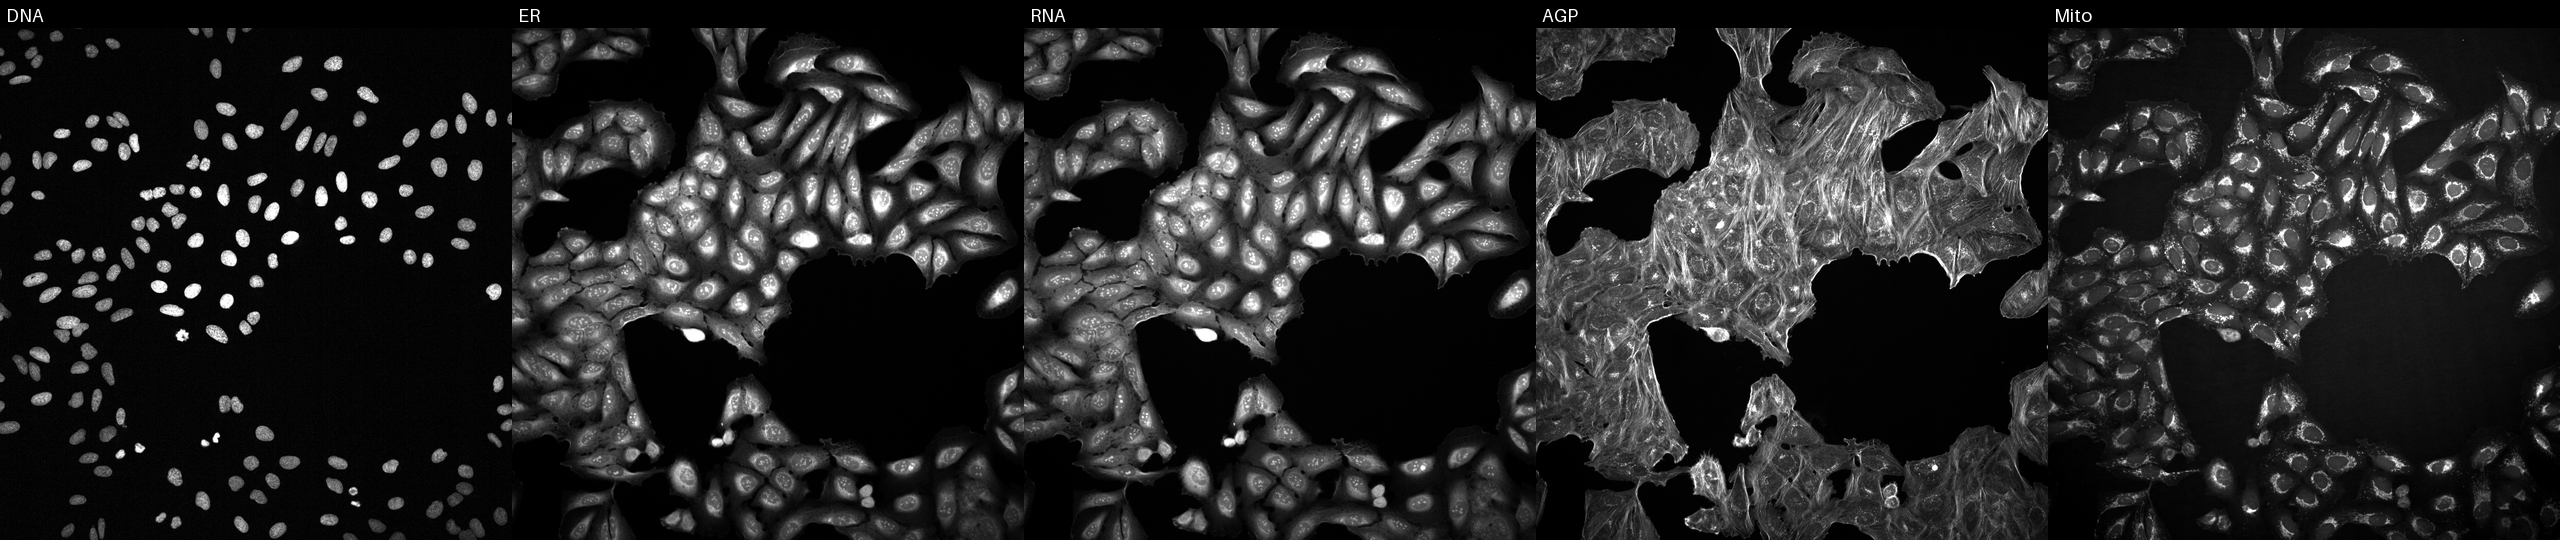
Five-channel Cell Painting image of U2OS cells with an unidentified perturbation (not annotated in JUMP metadata). Channels (left→right): DNA (nuclei); ER (endoplasmic reticulum); RNA (nucleoli and cytoplasmic RNA); AGP (actin cytoskeleton, Golgi, and plasma membrane); Mito (mitochondria). Source 2, plate 1053601756, well J08.